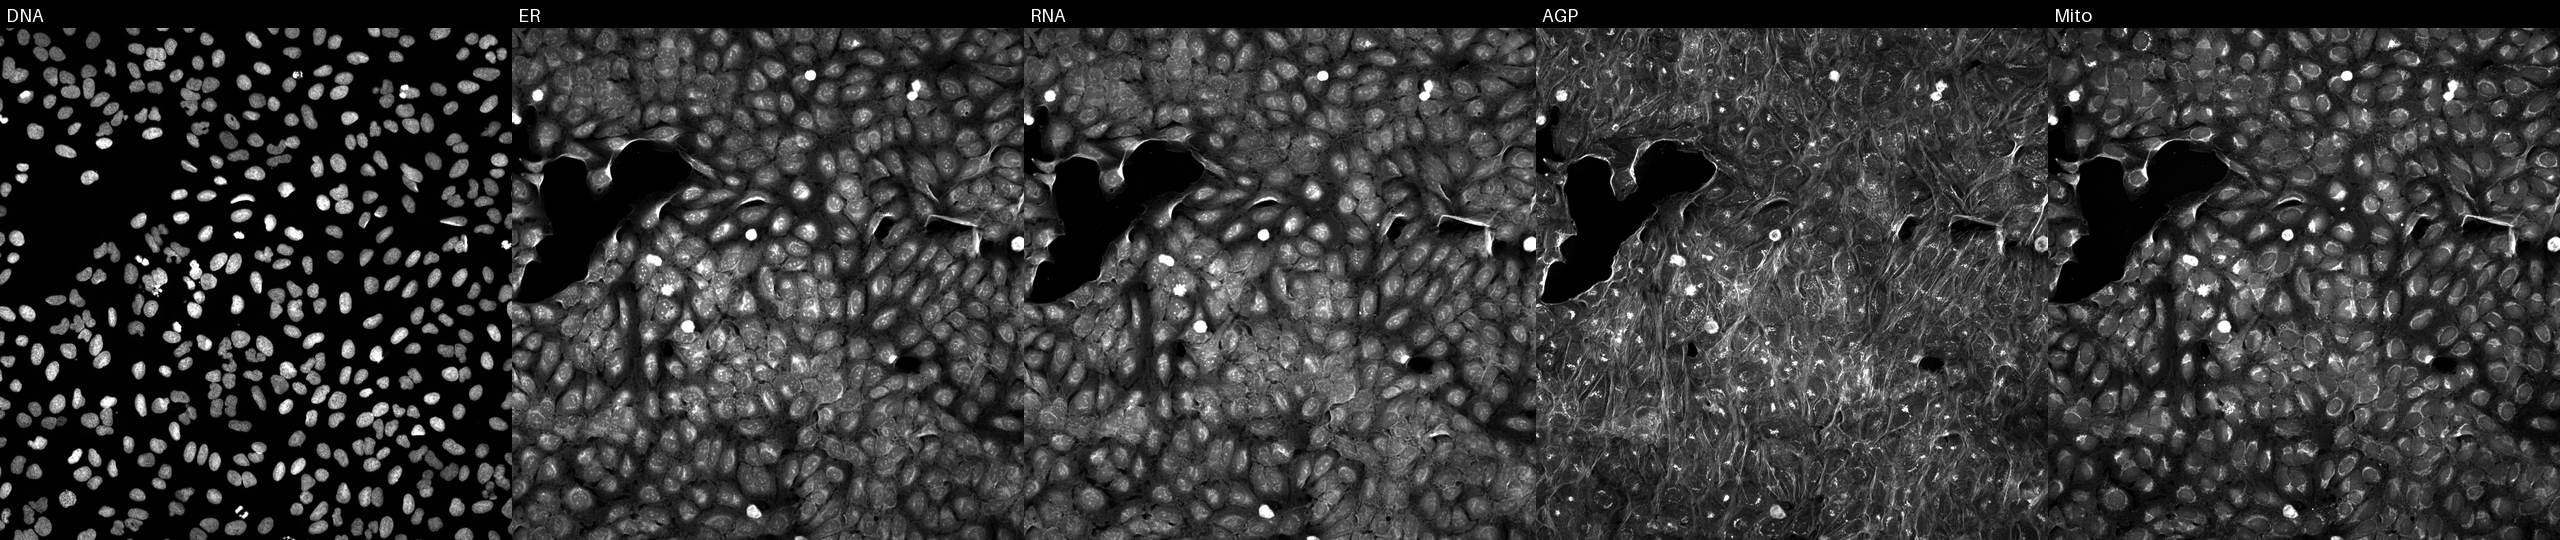
Channels (left→right): DNA, ER, RNA, AGP, and Mito. U2OS osteosarcoma cells exposed to a small-molecule compound. Cell Painting assay, JUMP-CP dataset.